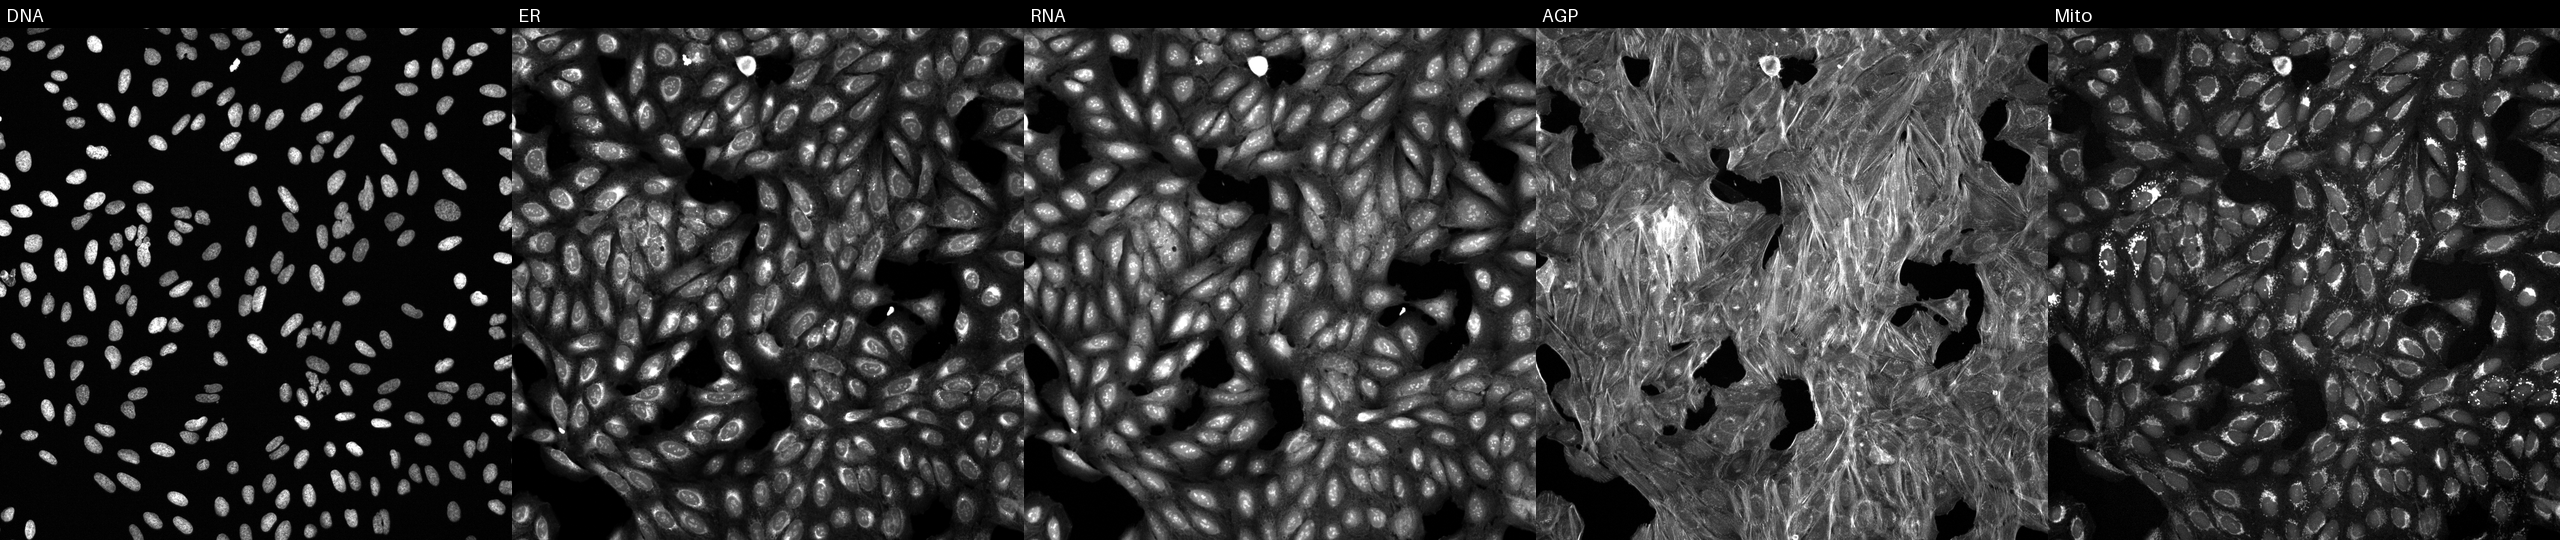
Five-channel Cell Painting image of U2OS cells treated with a small-molecule compound (InChIKey JIDNGPWURFPSJV-UHFFFAOYSA-N) [SMILES: Cc1cccc(-c2nnc3sc(-c4cc(C)on4)nn23)c1]. Channels (left→right): DNA (nuclei); ER (endoplasmic reticulum); RNA (nucleoli and cytoplasmic RNA); AGP (actin cytoskeleton, Golgi, and plasma membrane); Mito (mitochondria). Source 6, plate 110000293083, well G06.